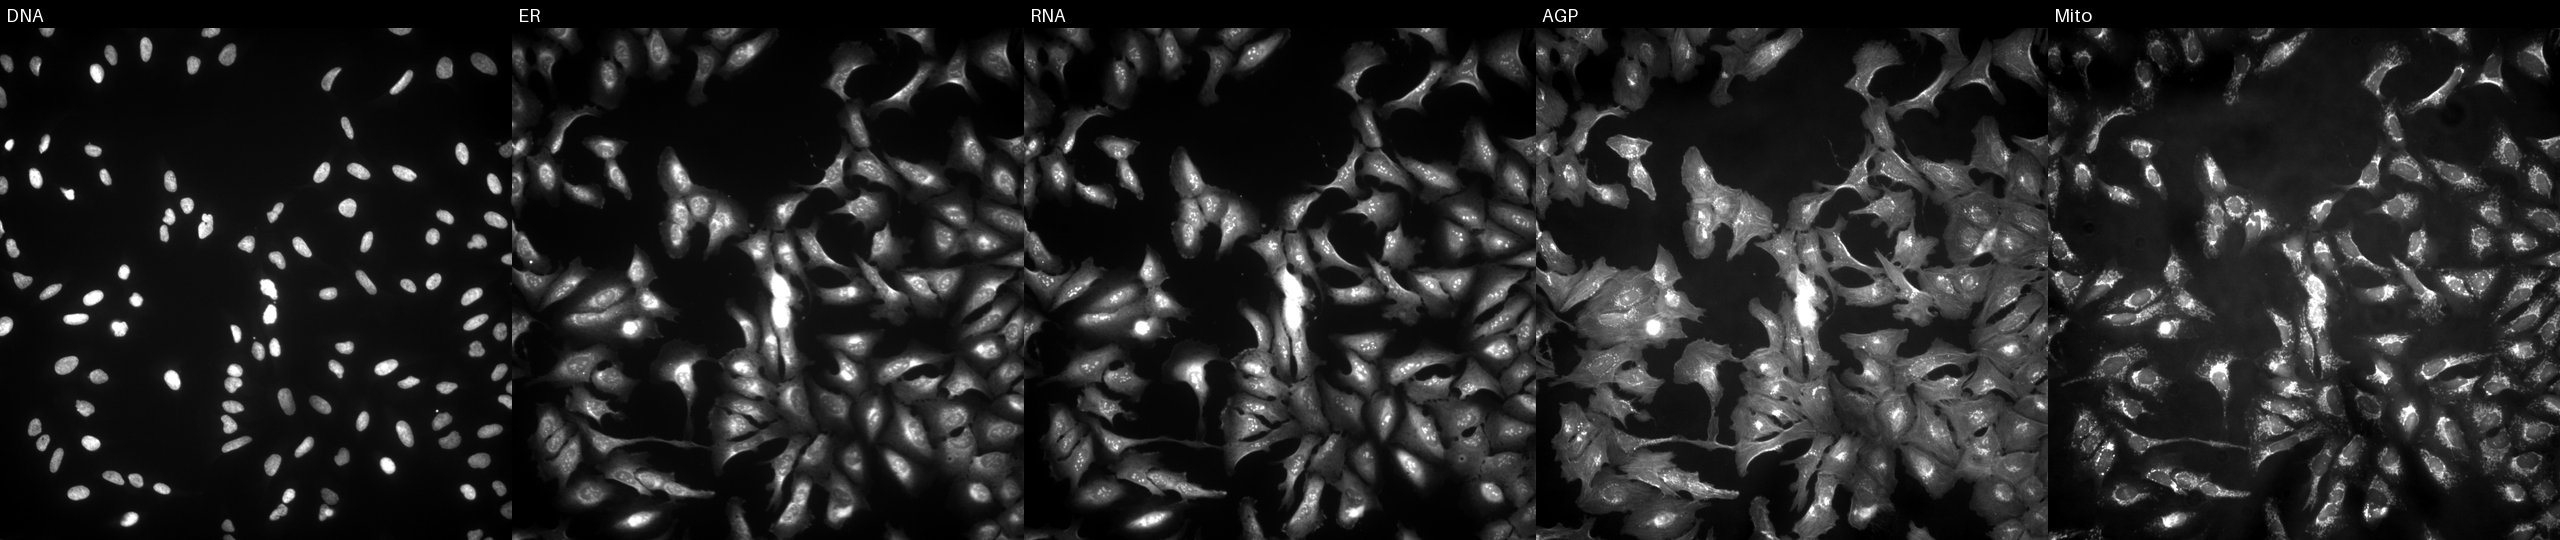
Five-channel Cell Painting image of U2OS cells with LAMP2 overexpressed (ORF). From left to right: Hoechst 33342, concanavalin A, SYTO 14, phalloidin and WGA, MitoTracker. Source 4, plate BR00123506, well P08.